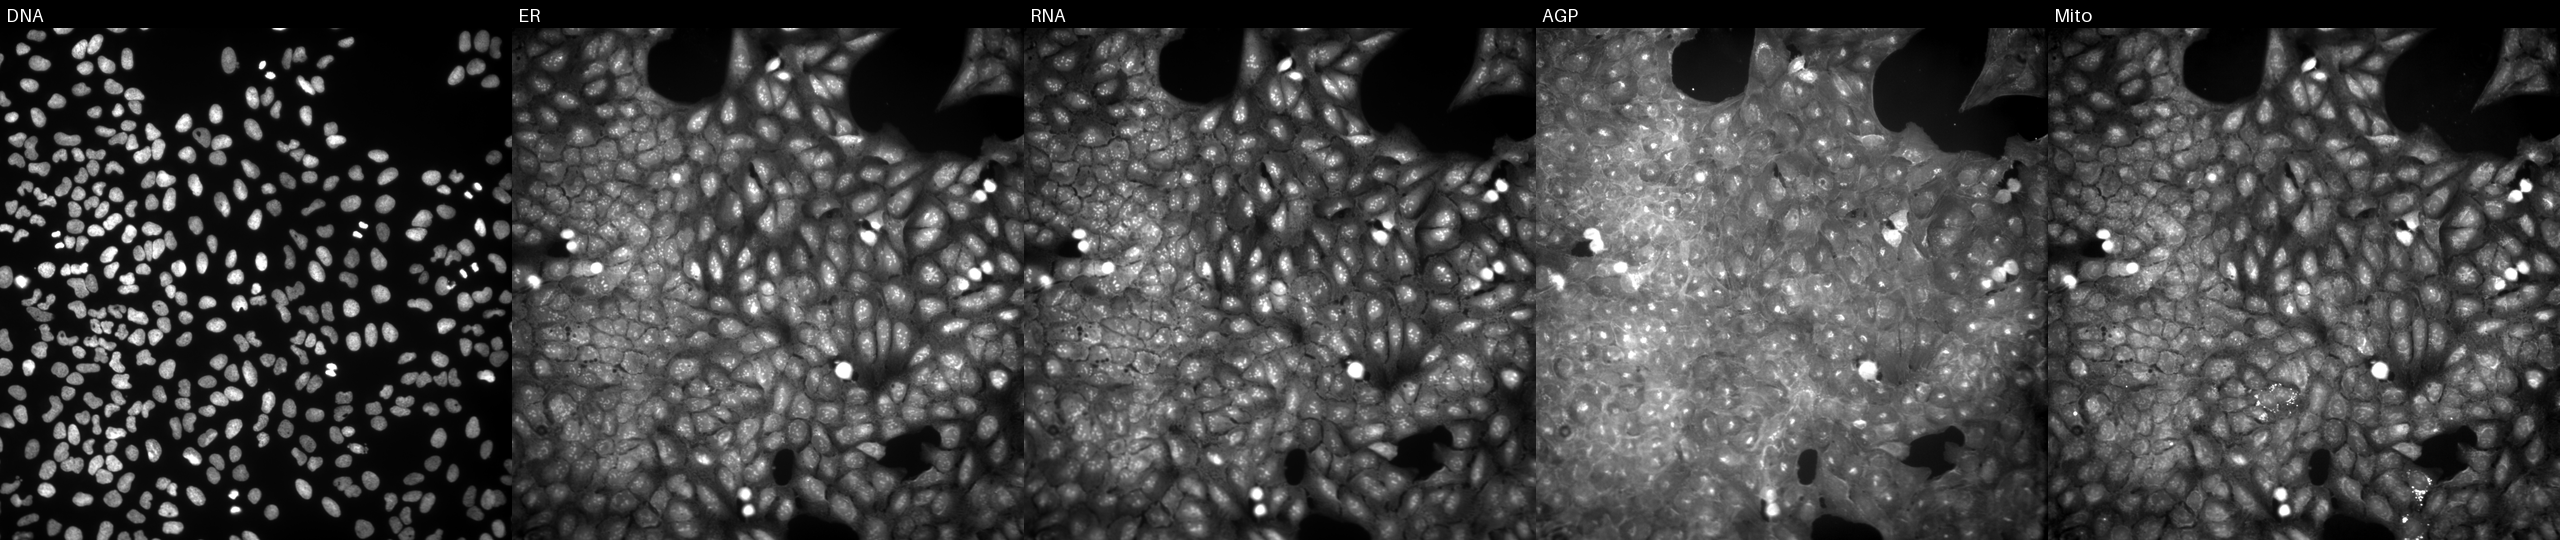
Channels (left→right): DNA, ER, RNA, AGP, and Mito. U2OS osteosarcoma cells treated with a small-molecule compound (JUMP id JCP2022_009333). Cell Painting assay, JUMP-CP dataset.